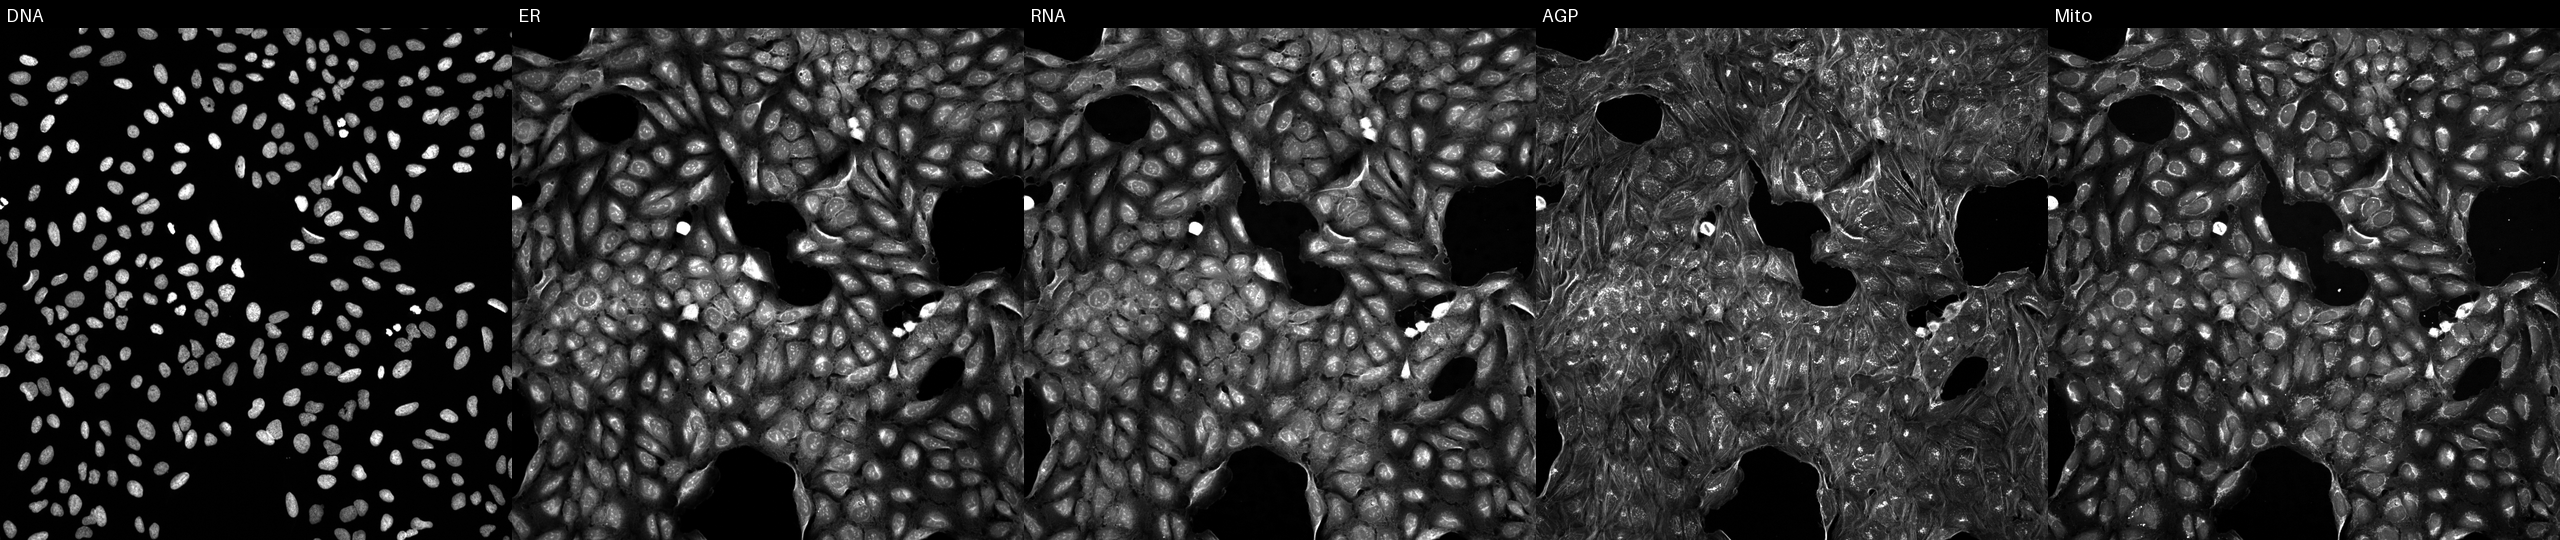
Five-channel Cell Painting image of U2OS cells treated with a small-molecule compound. The five panels, left to right, show DNA (nuclei); ER (endoplasmic reticulum); RNA (nucleoli and cytoplasmic RNA); AGP (actin cytoskeleton, Golgi, and plasma membrane); Mito (mitochondria).